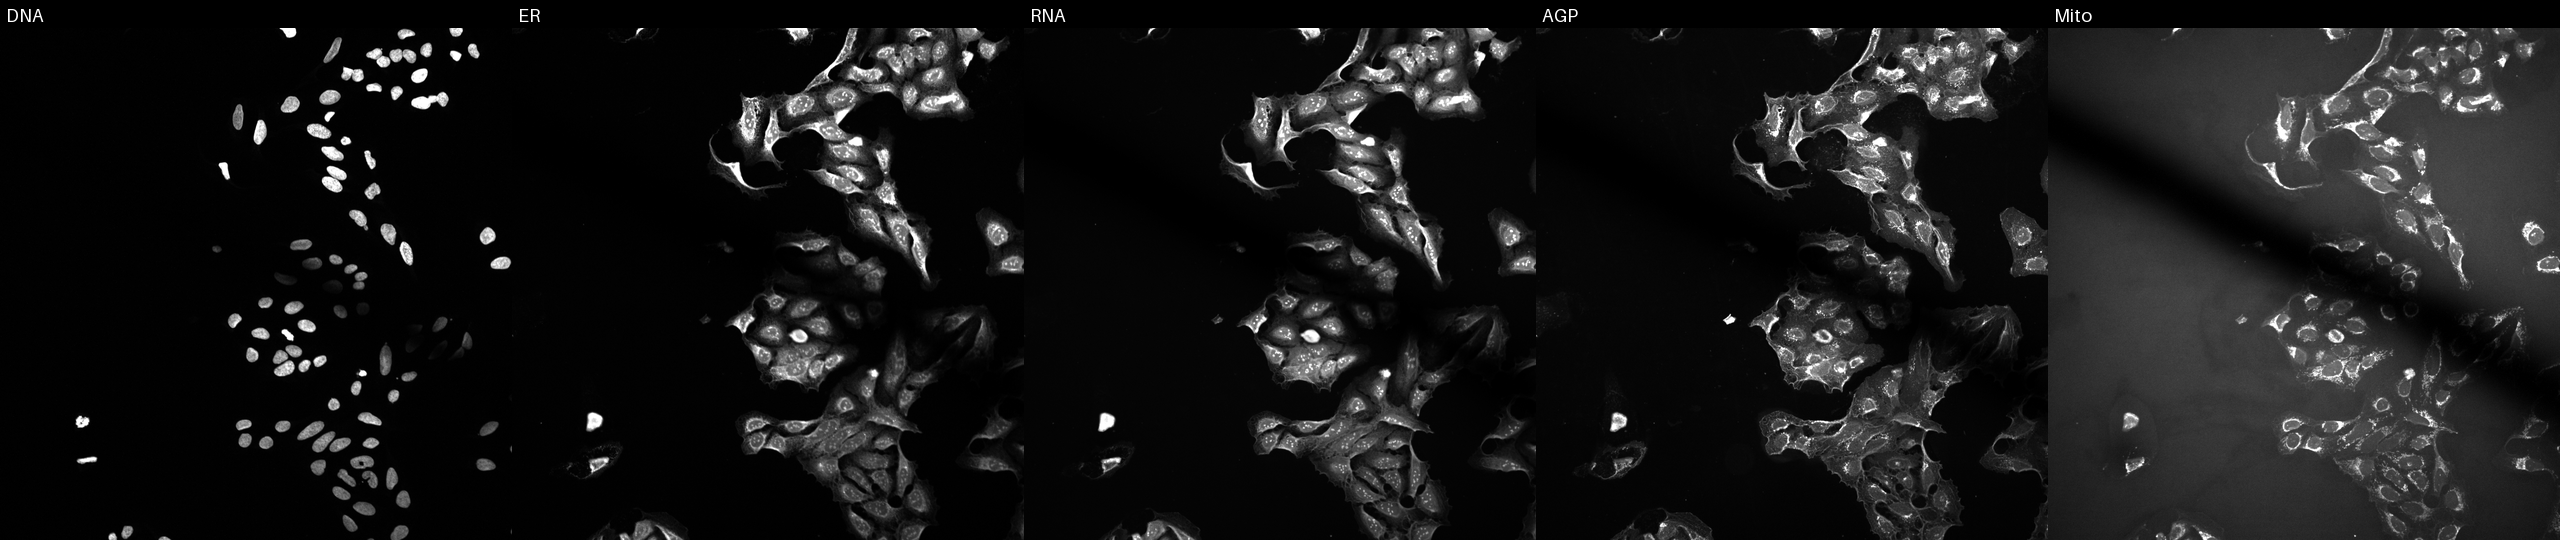
High-content fluorescence microscopy (Cell Painting). Cell line: U2OS. Perturbation: perturbed with a small-molecule compound (InChIKey LPYXWGMUVRGUOY-UHFFFAOYSA-N) [SMILES: OCC(O)c1oc(O)c(O)c1O]. Channels (left→right): DNA (nuclei); ER (endoplasmic reticulum); RNA (nucleoli and cytoplasmic RNA); AGP (actin cytoskeleton, Golgi, and plasma membrane); Mito (mitochondria). Source 10, plate Dest210803-153958, well A03.